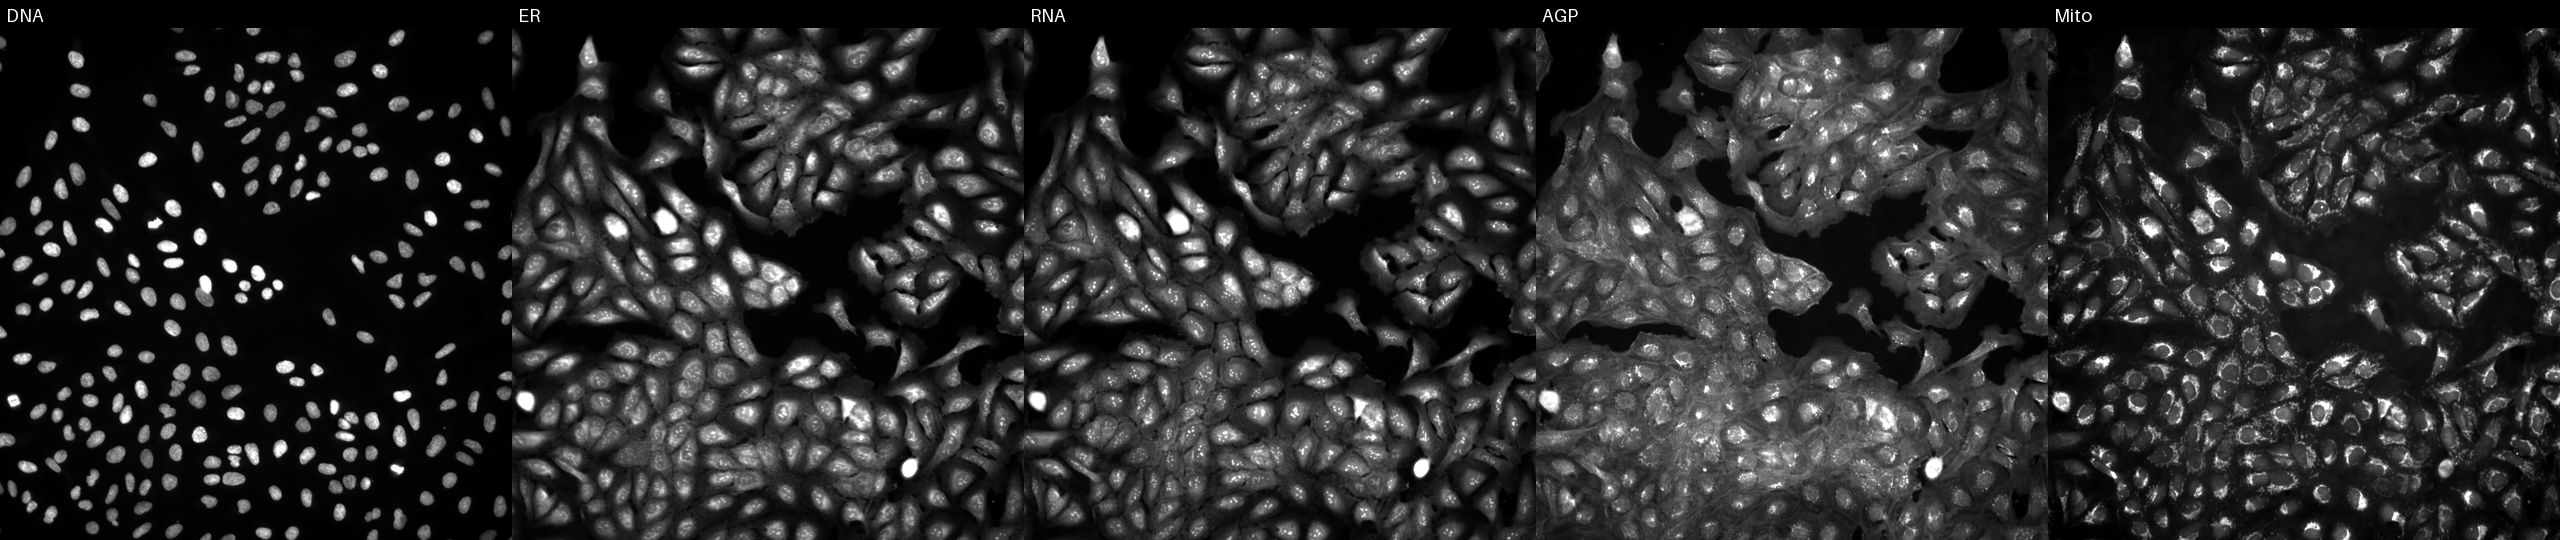
U2OS cells, Cell Painting assay, in an empty control well (no perturbation) (JUMP id JCP2022_999999). Channels (left→right): Hoechst 33342, concanavalin A, SYTO 14, phalloidin and WGA, MitoTracker. Each panel is percentile-stretched 16-bit fluorescence.